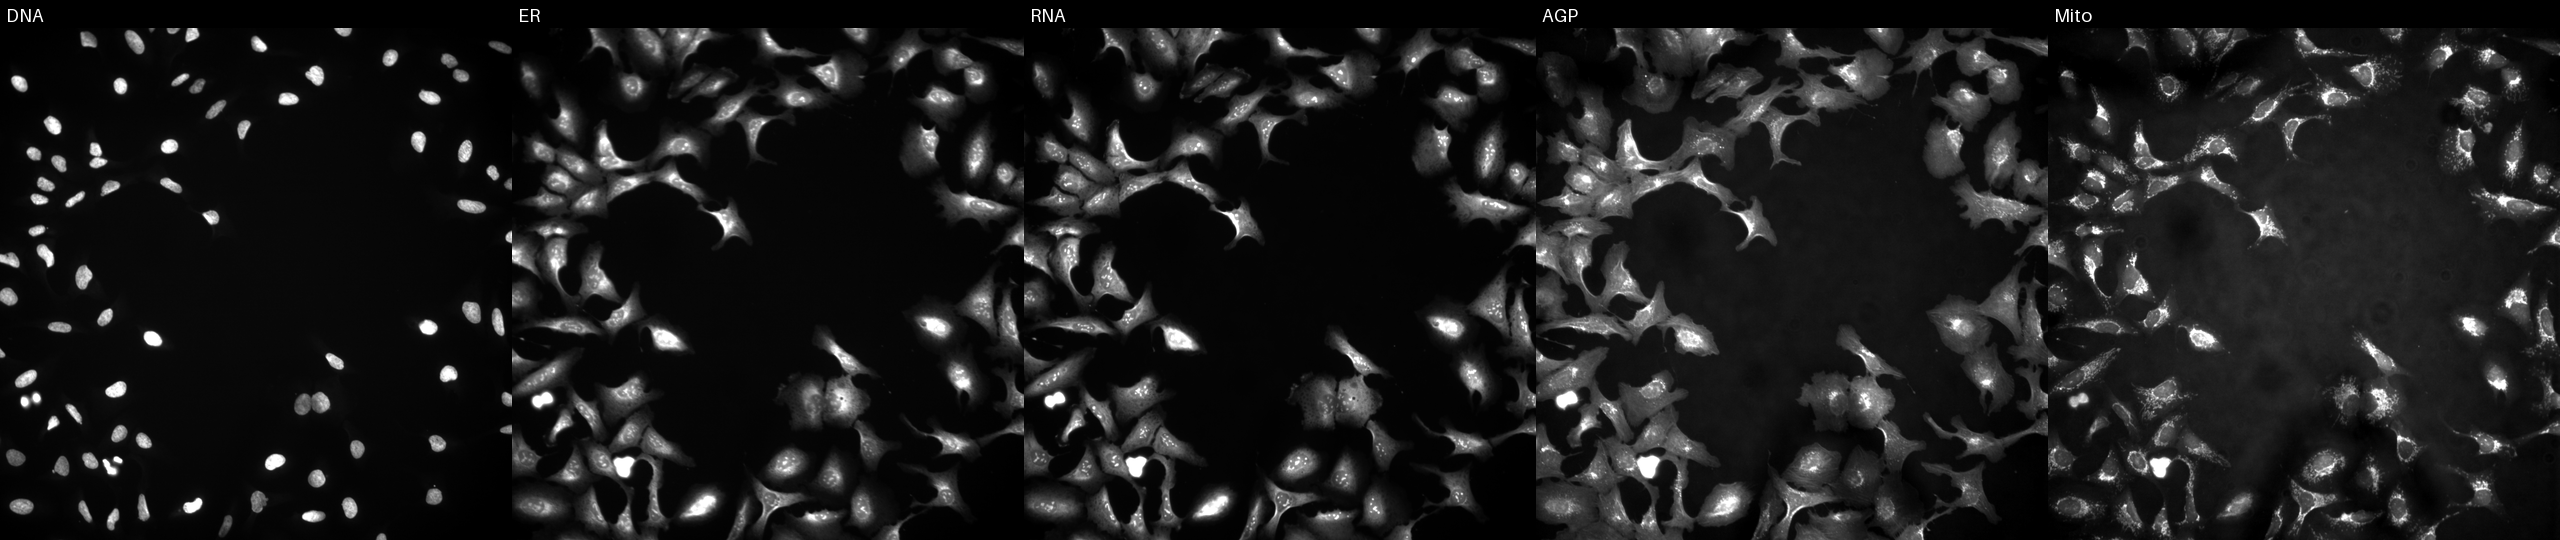
JUMP Cell Painting — ORF plate. U2OS cells with EPB41L4A overexpressed (ORF). Channels (left→right): DNA, ER, RNA, AGP, and Mito. Source 4, plate BR00121543, well F06.